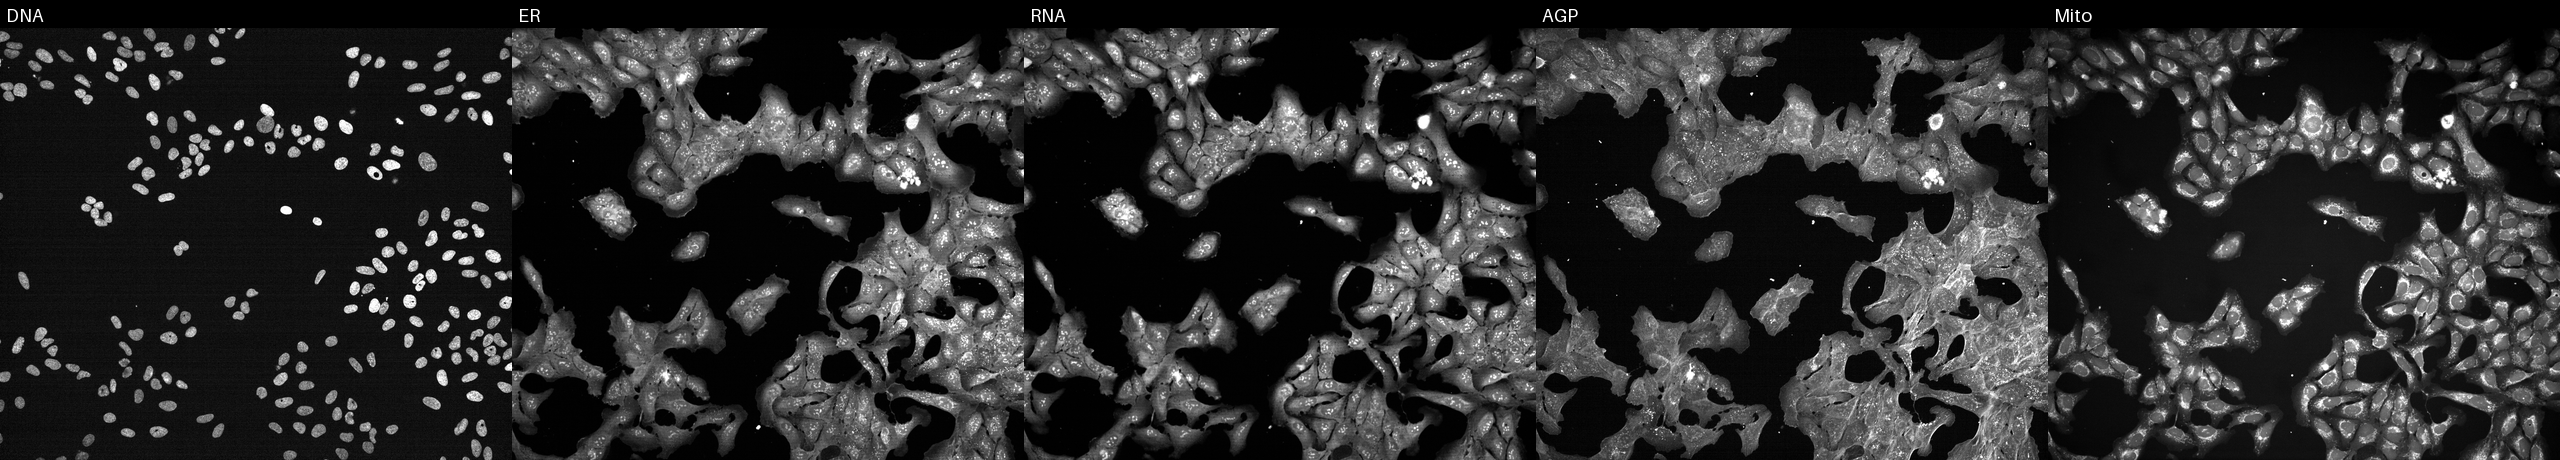
JUMP Cell Painting — TARGET2 plate. U2OS cells exposed to a small-molecule compound (JUMP id JCP2022_069491). Panels show, left to right, Hoechst 33342, concanavalin A, SYTO 14, phalloidin and WGA, MitoTracker. Source 7, plate CP3-SC1-25, well L04.